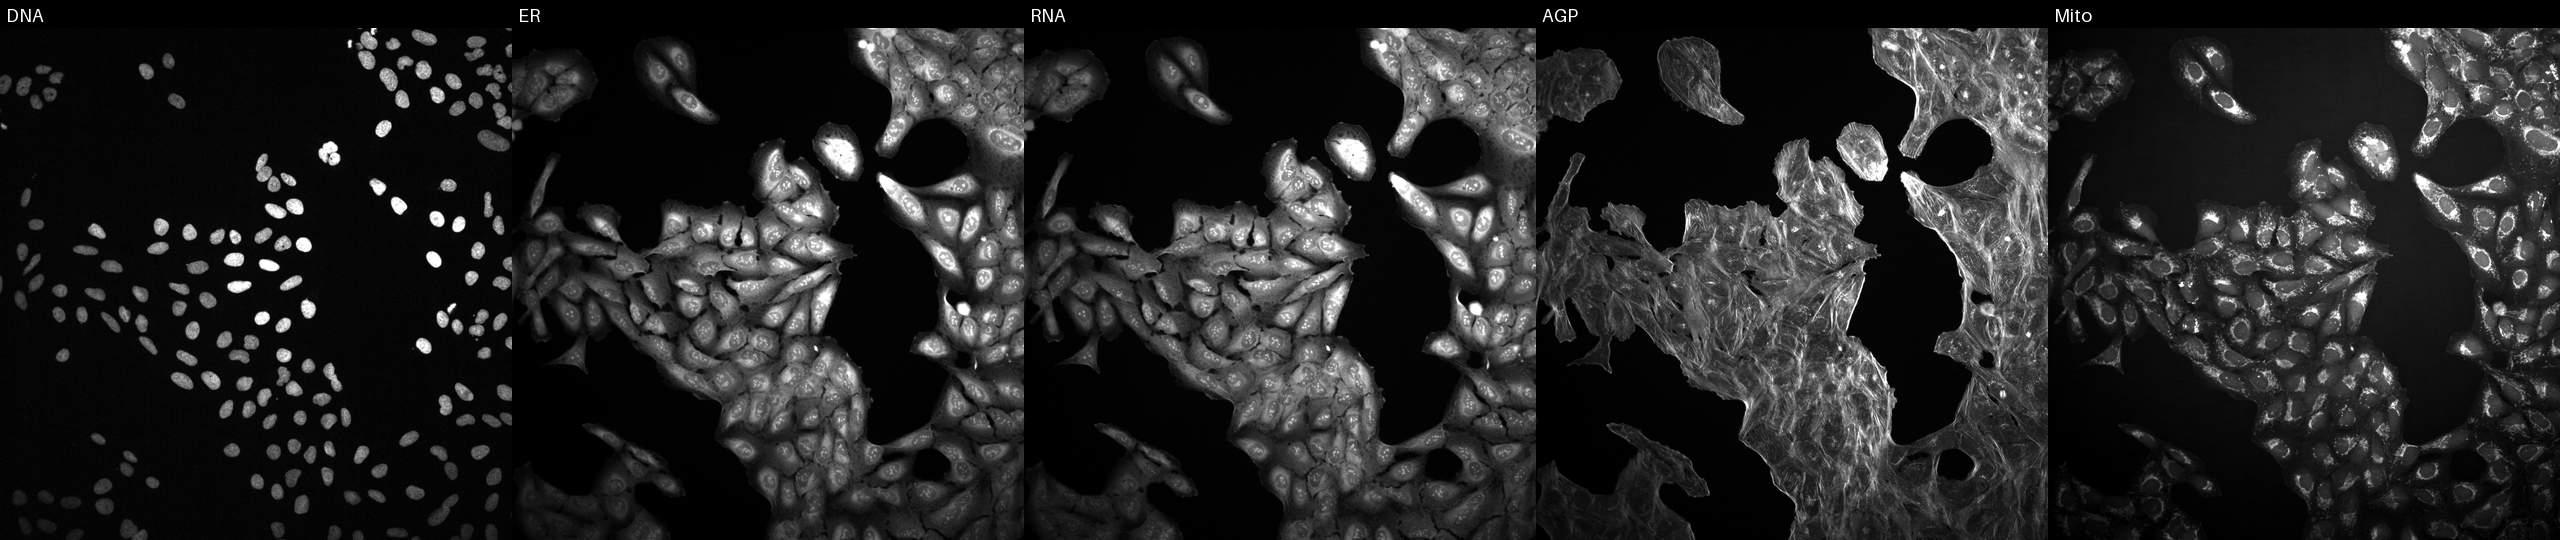
This image strip shows the five Cell Painting channels for a single field of U2OS cells perturbed with a small-molecule compound (JUMP id JCP2022_082046). The five panels, left to right, show Hoechst 33342, concanavalin A, SYTO 14, phalloidin and WGA, MitoTracker.